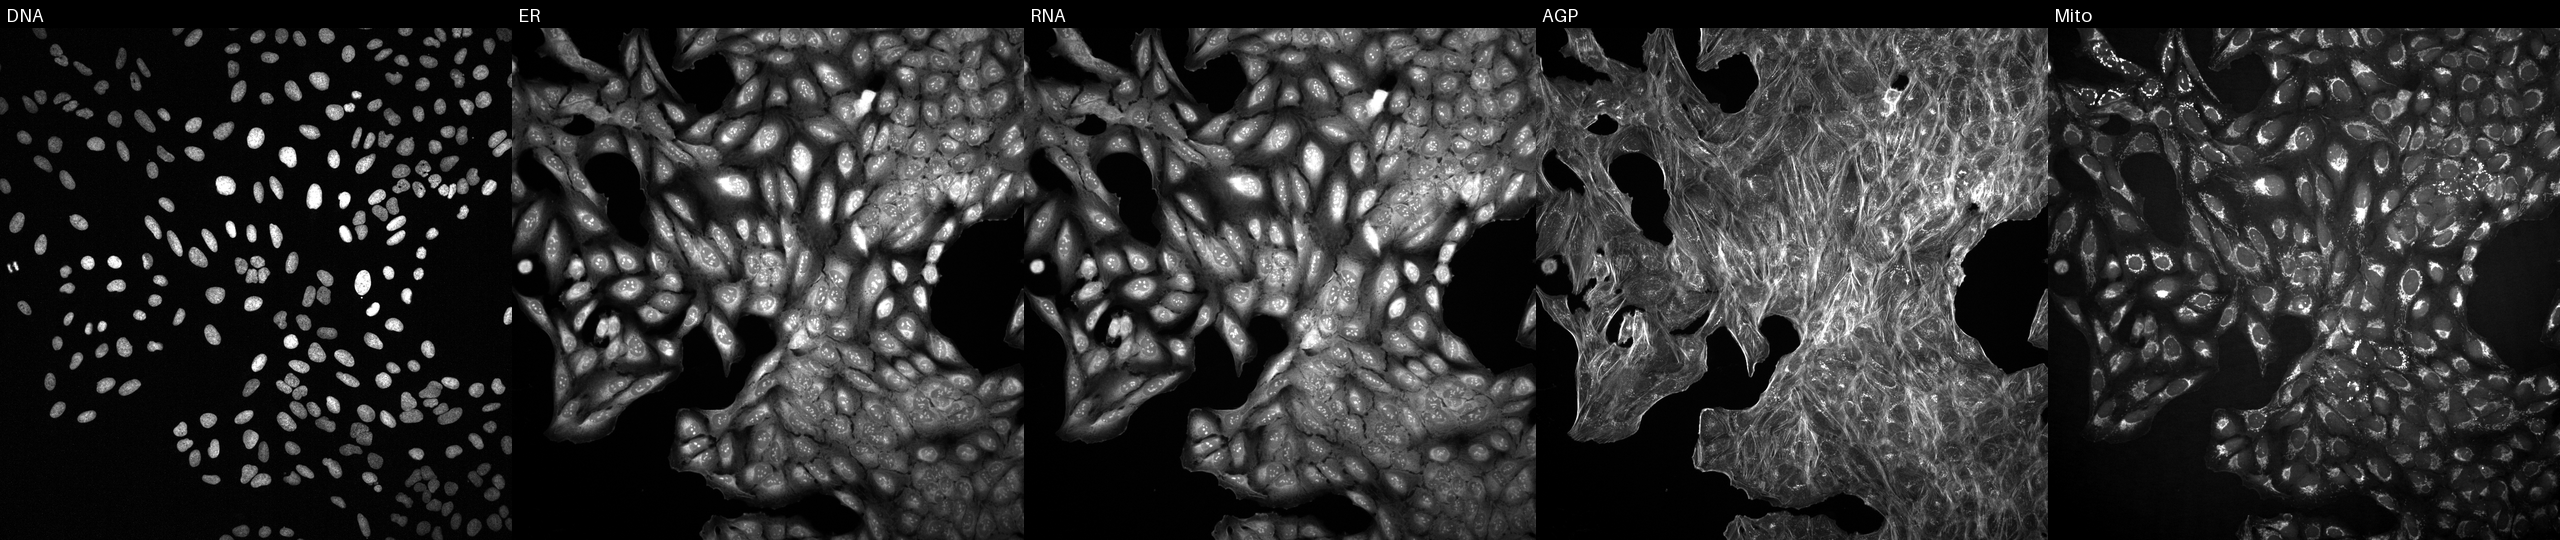
Five-channel Cell Painting image of U2OS cells exposed to DMSO alone as a negative control (JUMP id JCP2022_033924). Channels (left→right): DNA (nuclei); ER (endoplasmic reticulum); RNA (nucleoli and cytoplasmic RNA); AGP (actin cytoskeleton, Golgi, and plasma membrane); Mito (mitochondria).